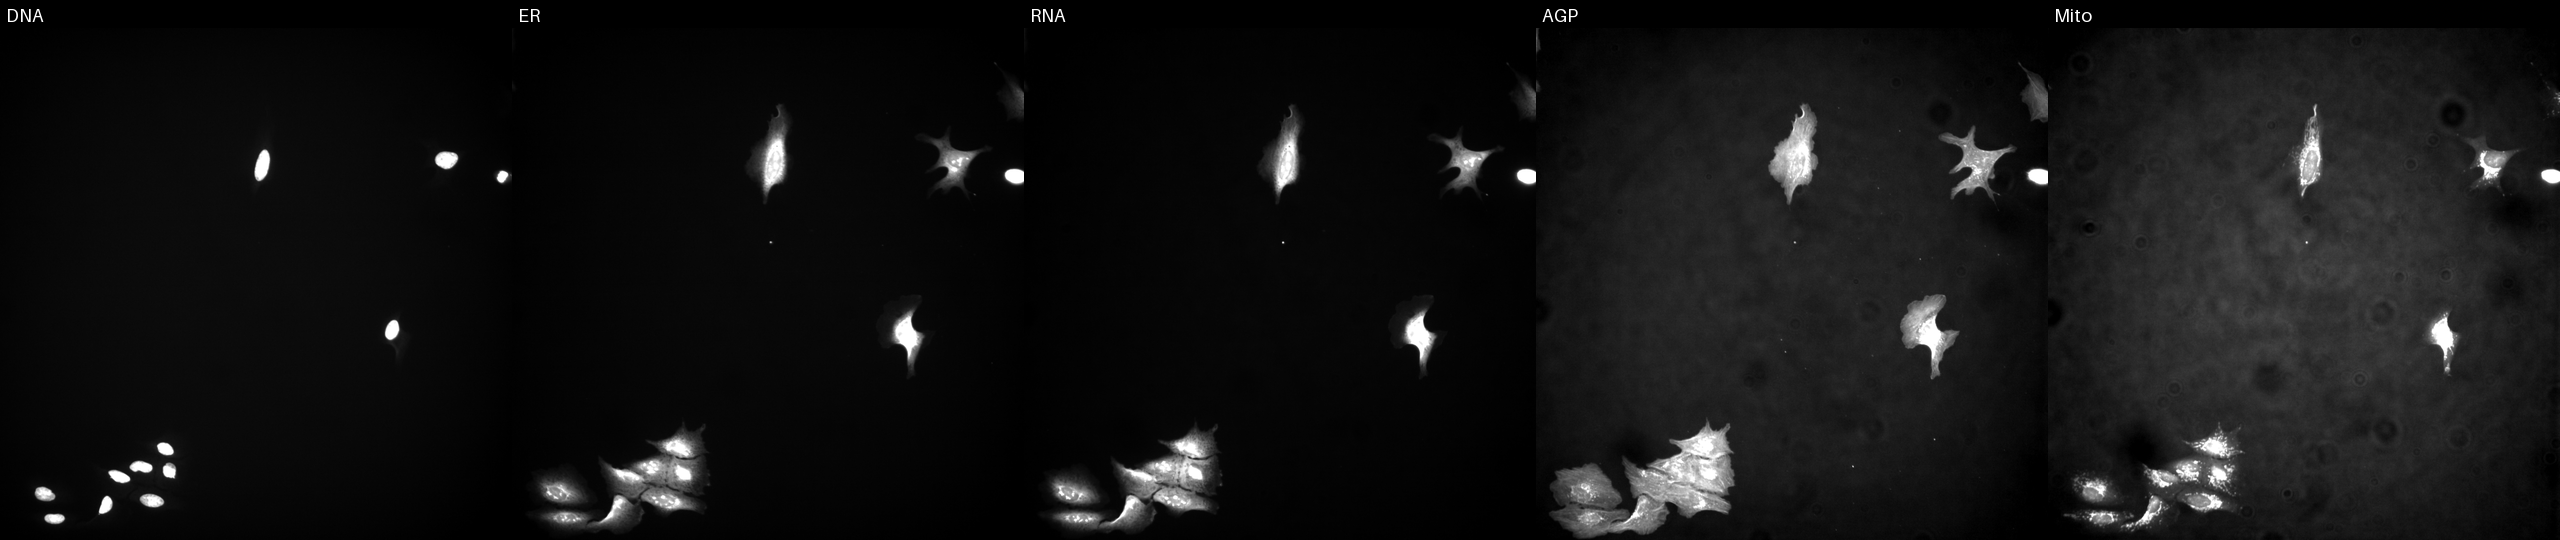
The five panels, left to right, show Hoechst 33342, concanavalin A, SYTO 14, phalloidin and WGA, MitoTracker. U2OS osteosarcoma cells overexpressing DSE via ORF transduction. Cell Painting assay, JUMP-CP dataset. Source 4, plate BR00124784, well K13.